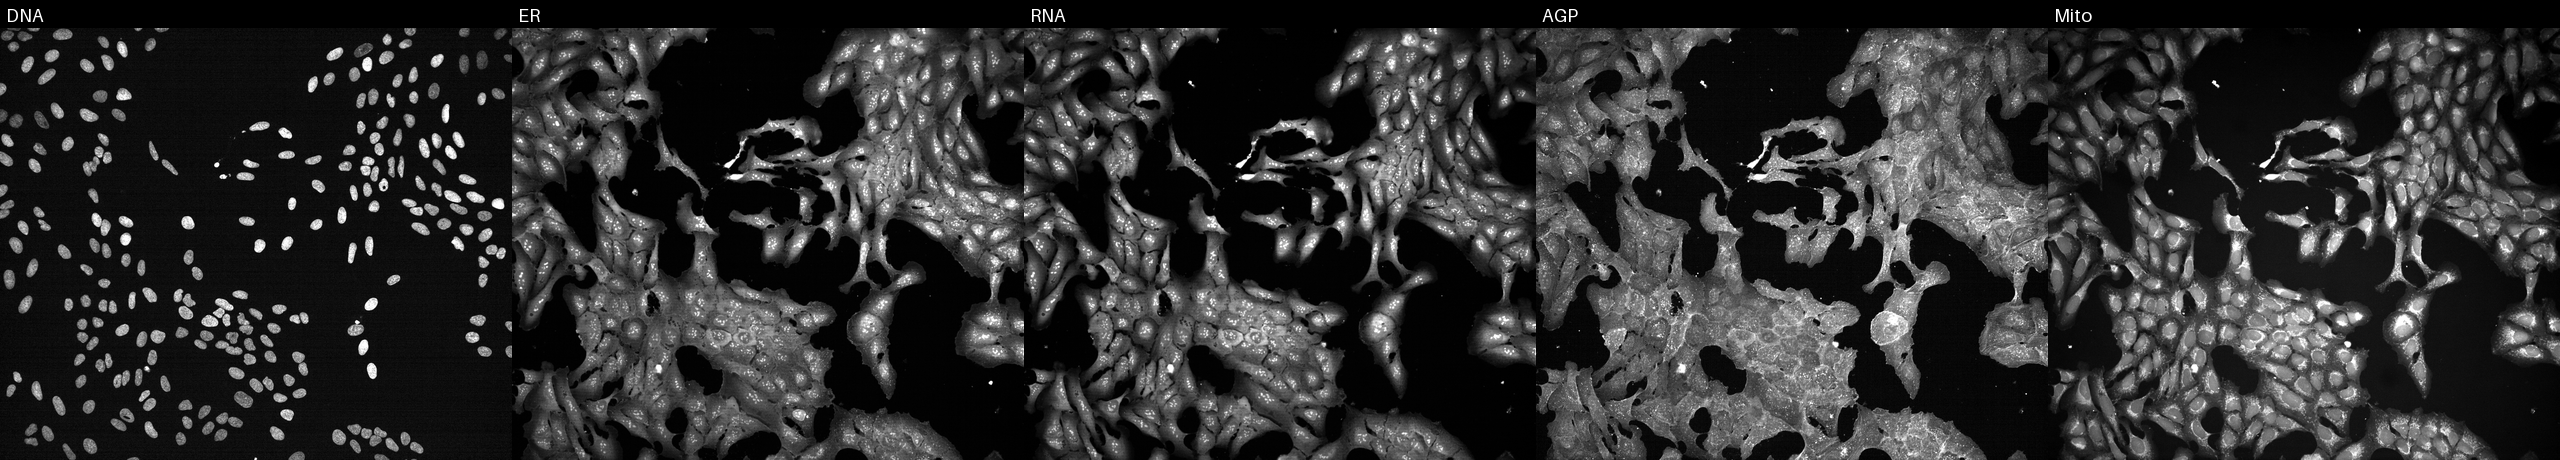
The five panels, left to right, show DNA, ER, RNA, AGP, and Mito. U2OS osteosarcoma cells perturbed with a small-molecule compound (InChIKey MQQNFDZXWVTQEH-UHFFFAOYSA-N). Cell Painting assay, JUMP-CP dataset.